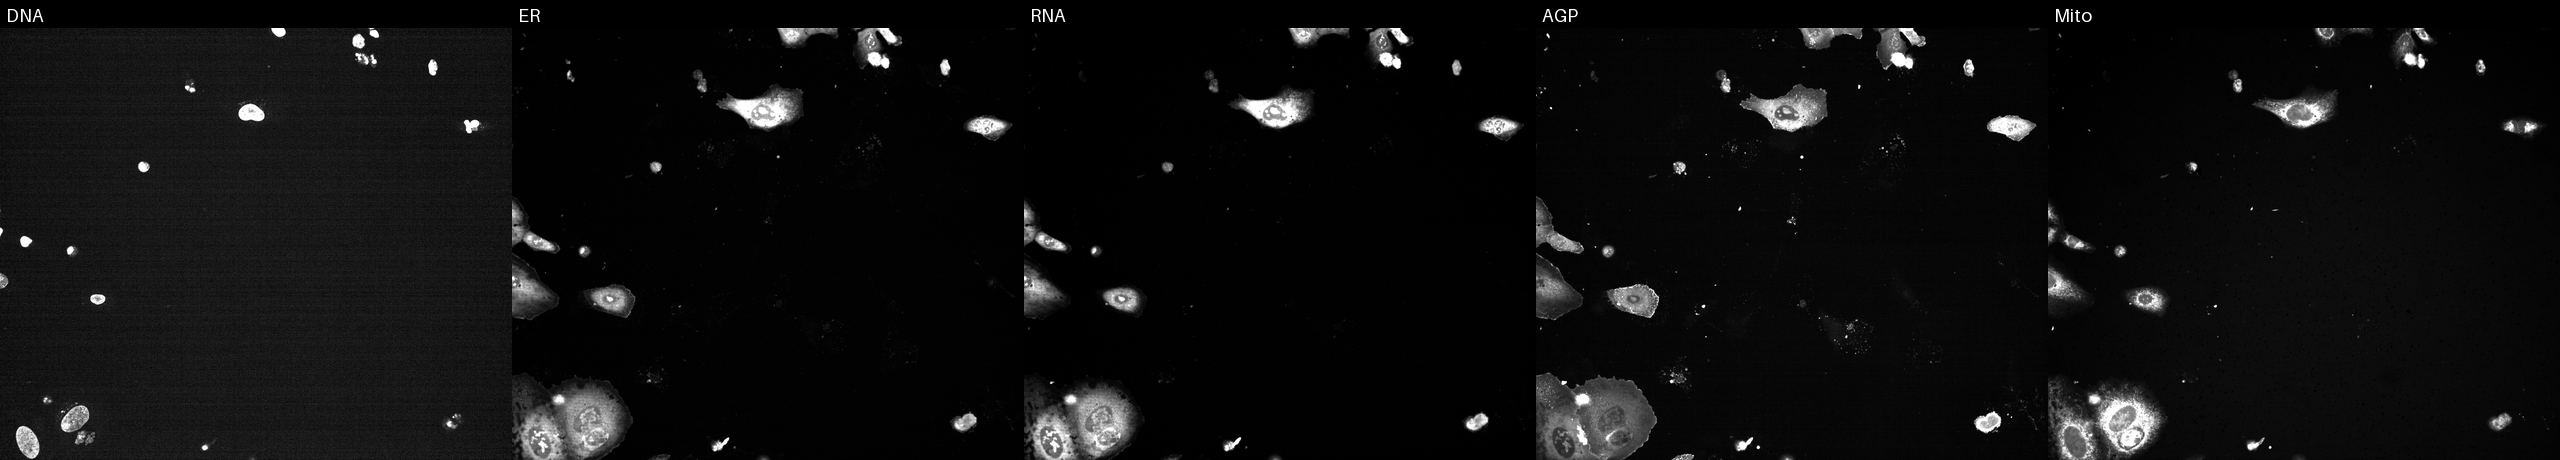
Panels show, left to right, DNA, ER, RNA, AGP, and Mito. U2OS osteosarcoma cells with PLK1 knocked out by CRISPR (positive control) (JUMP id JCP2022_805264). Cell Painting assay, JUMP-CP dataset. Source 13, plate CP-CC9-R6-19, well A23.